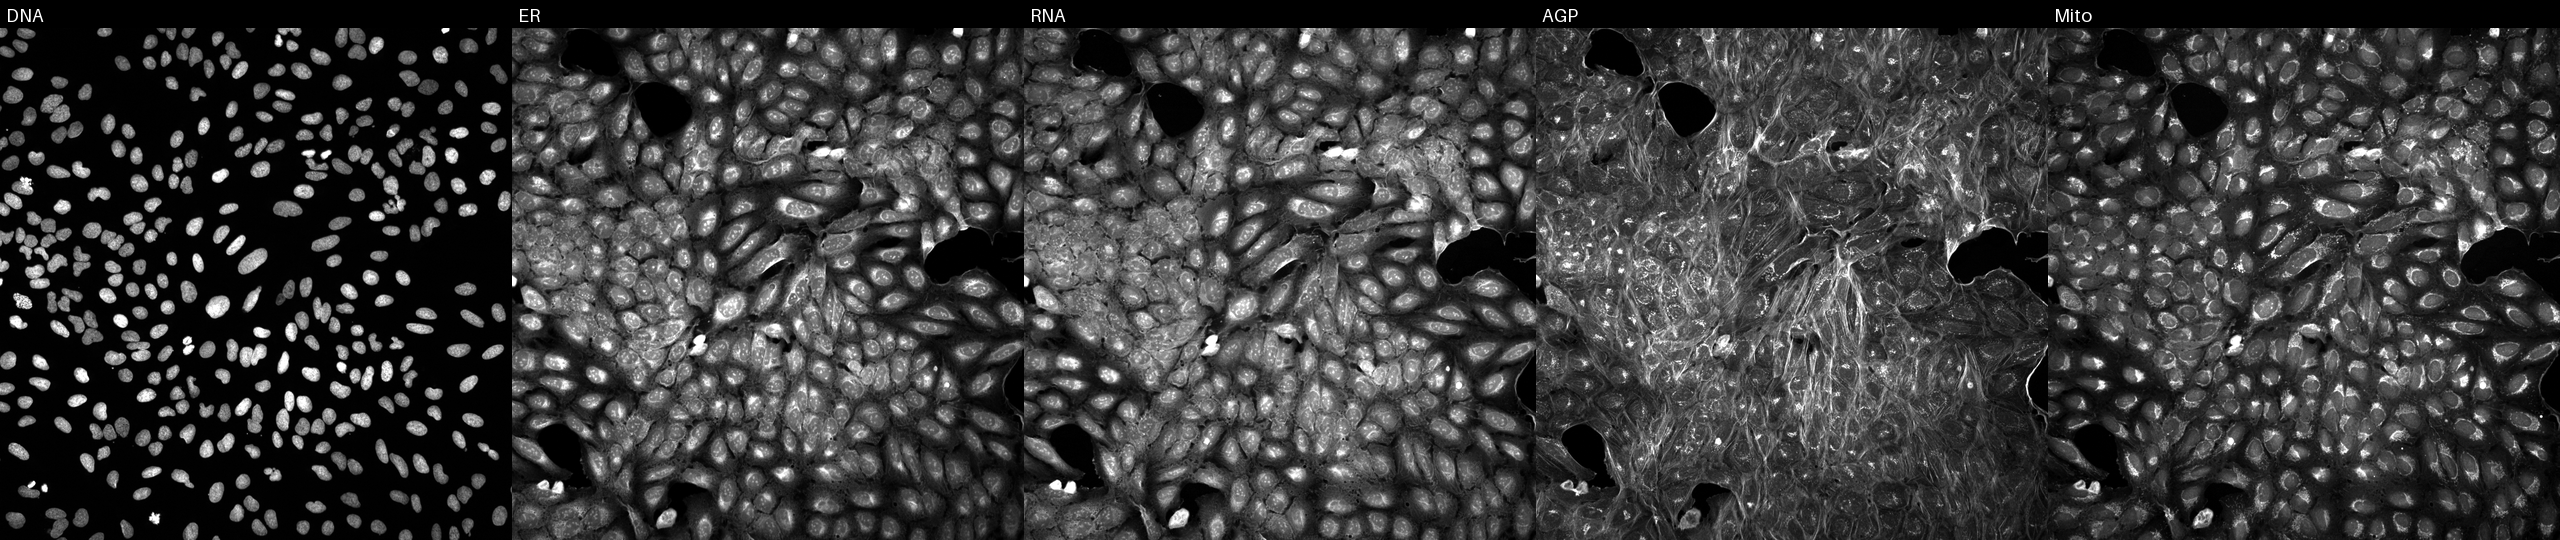
High-content fluorescence microscopy (Cell Painting). Cell line: U2OS. Perturbation: treated with a small-molecule compound [SMILES: O=C1OC(c2ccc(O)cc2)(c2ccc(O)cc2)c2ccccc21] (JUMP id JCP2022_044972). From left to right: DNA, ER, RNA, AGP, and Mito.